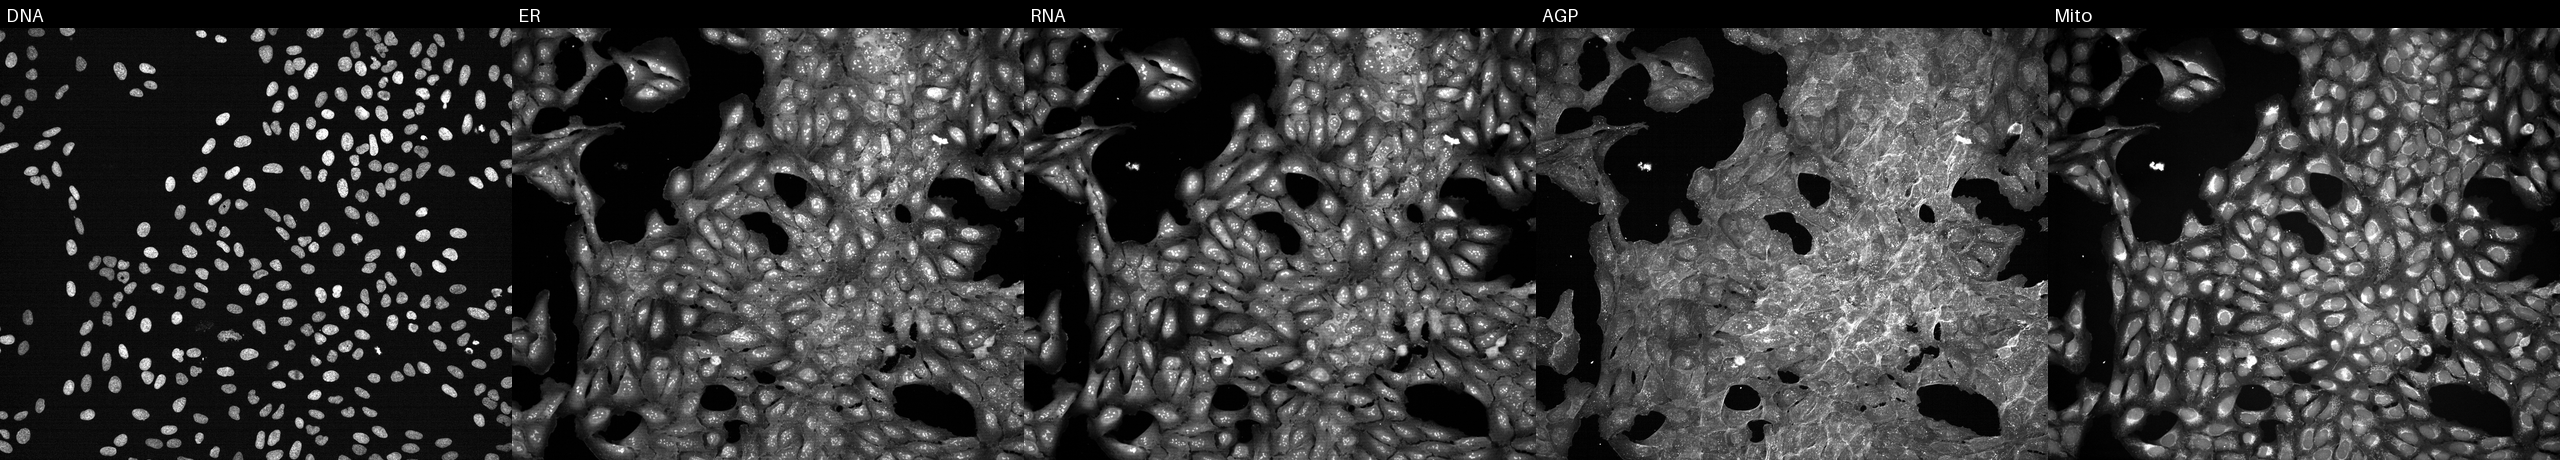
This image strip shows the five Cell Painting channels for a single field of U2OS cells perturbed with a small-molecule compound (InChIKey OJLOPKGSLYJEMD-UHFFFAOYSA-N) [SMILES: CCCCC(C)(O)CC=CC1C(O)CC(=O)C1CCCCCCC(=O)OC] (JUMP id JCP2022_064183). The five panels, left to right, show Hoechst 33342, concanavalin A, SYTO 14, phalloidin and WGA, MitoTracker.